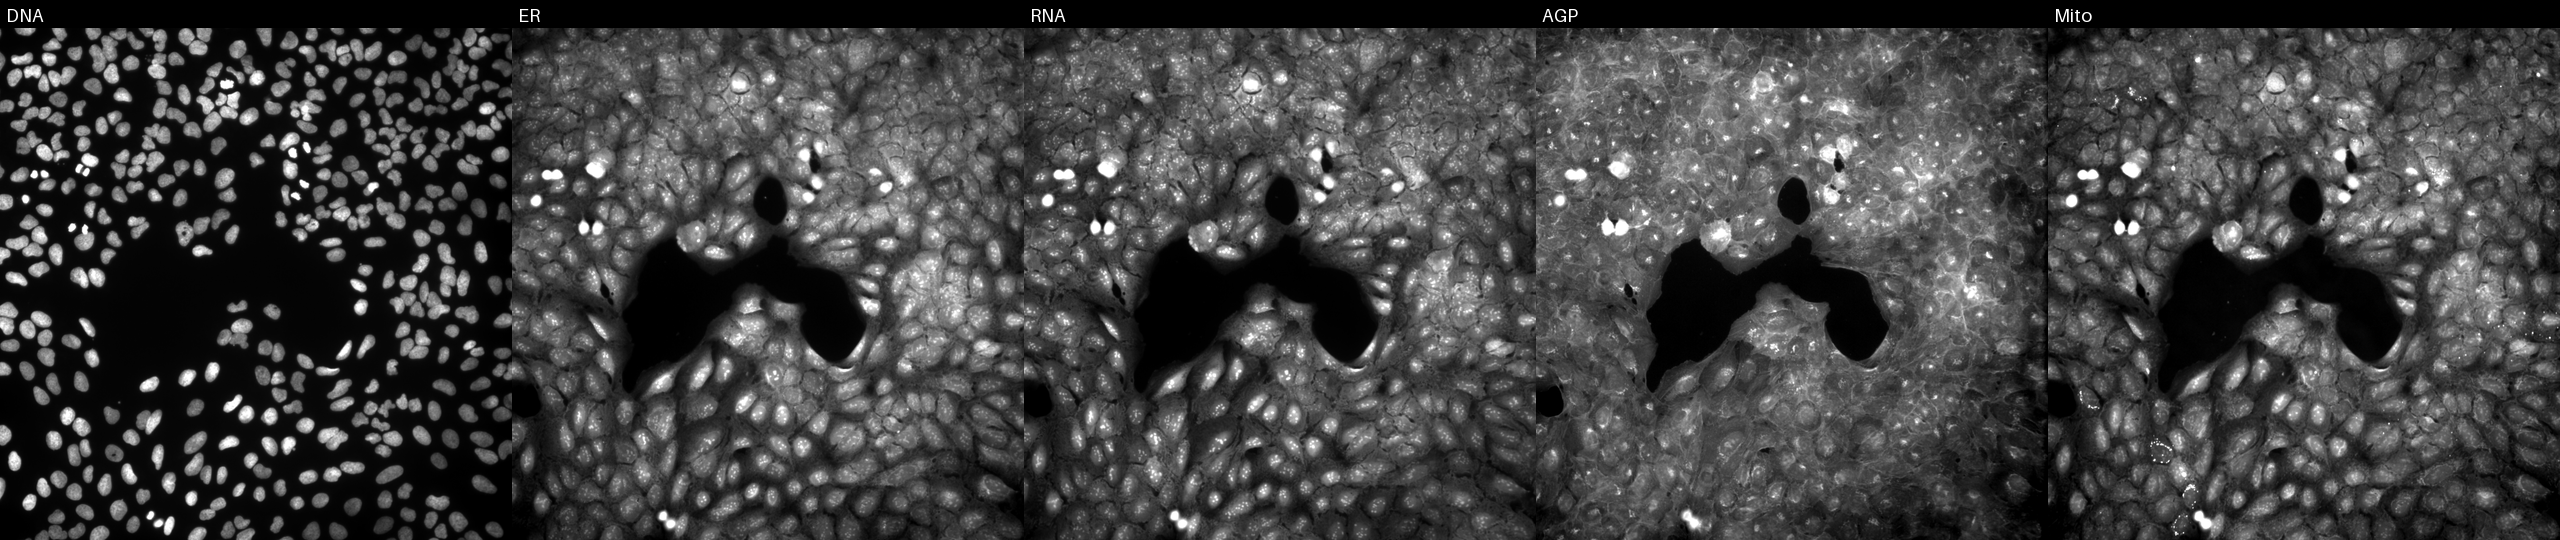
U2OS cells, Cell Painting assay, exposed to a small-molecule compound (InChIKey LUUVVAXVYYNQPB-UHFFFAOYSA-N) (JUMP id JCP2022_051865). The five panels, left to right, show Hoechst 33342, concanavalin A, SYTO 14, phalloidin and WGA, MitoTracker. Each panel is percentile-stretched 16-bit fluorescence.